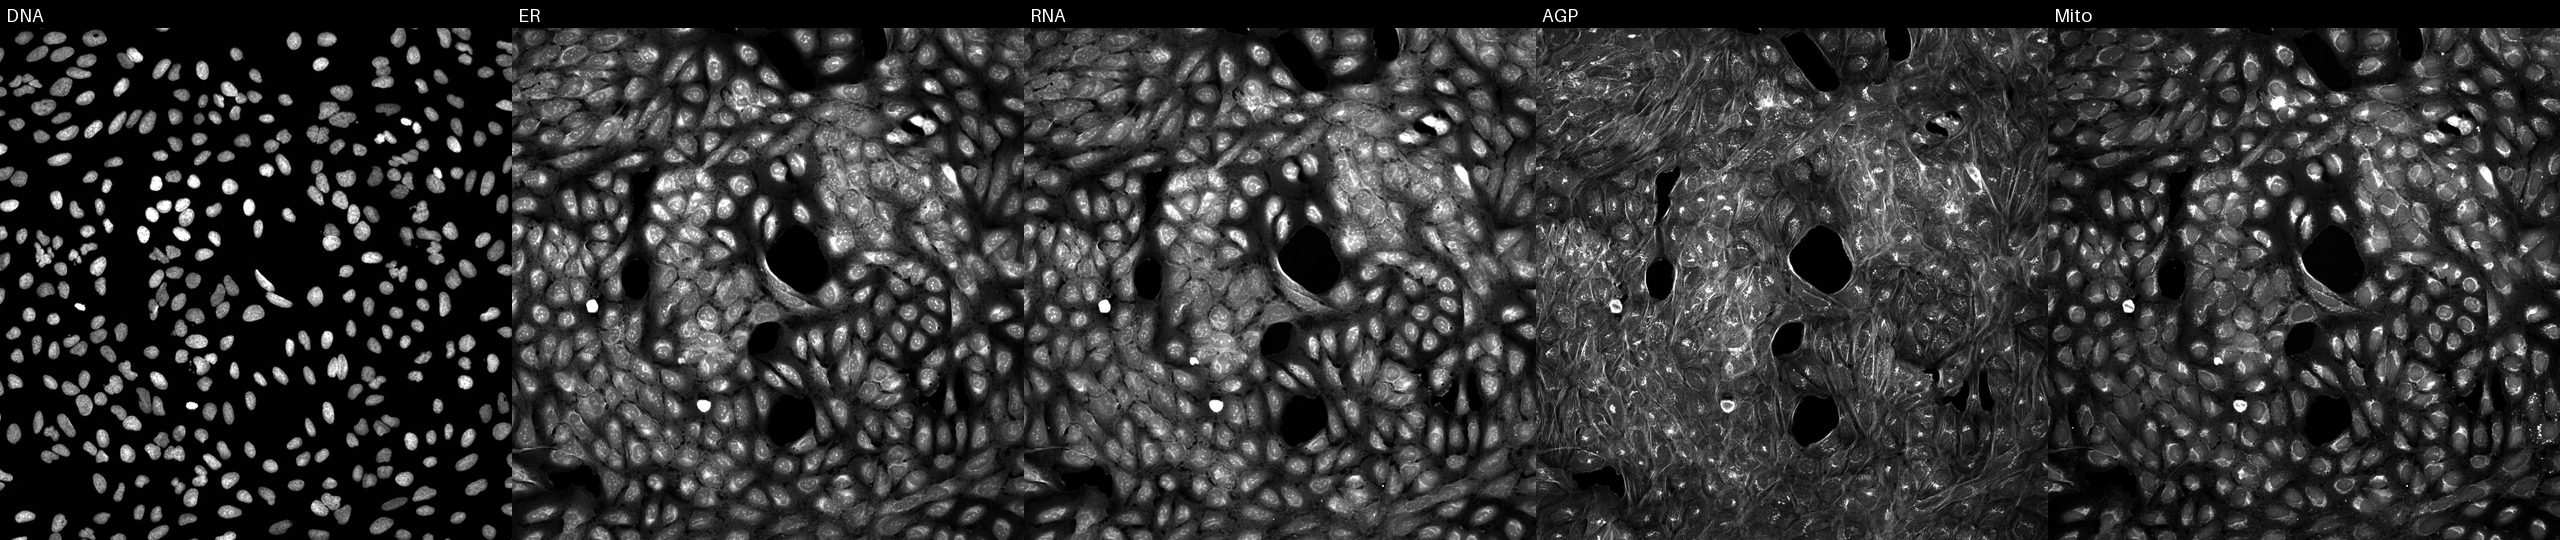
High-content fluorescence microscopy (Cell Painting). Cell line: U2OS. Perturbation: treated with a small-molecule compound (JUMP id JCP2022_026840). Channels (left→right): DNA (nuclei); ER (endoplasmic reticulum); RNA (nucleoli and cytoplasmic RNA); AGP (actin cytoskeleton, Golgi, and plasma membrane); Mito (mitochondria).